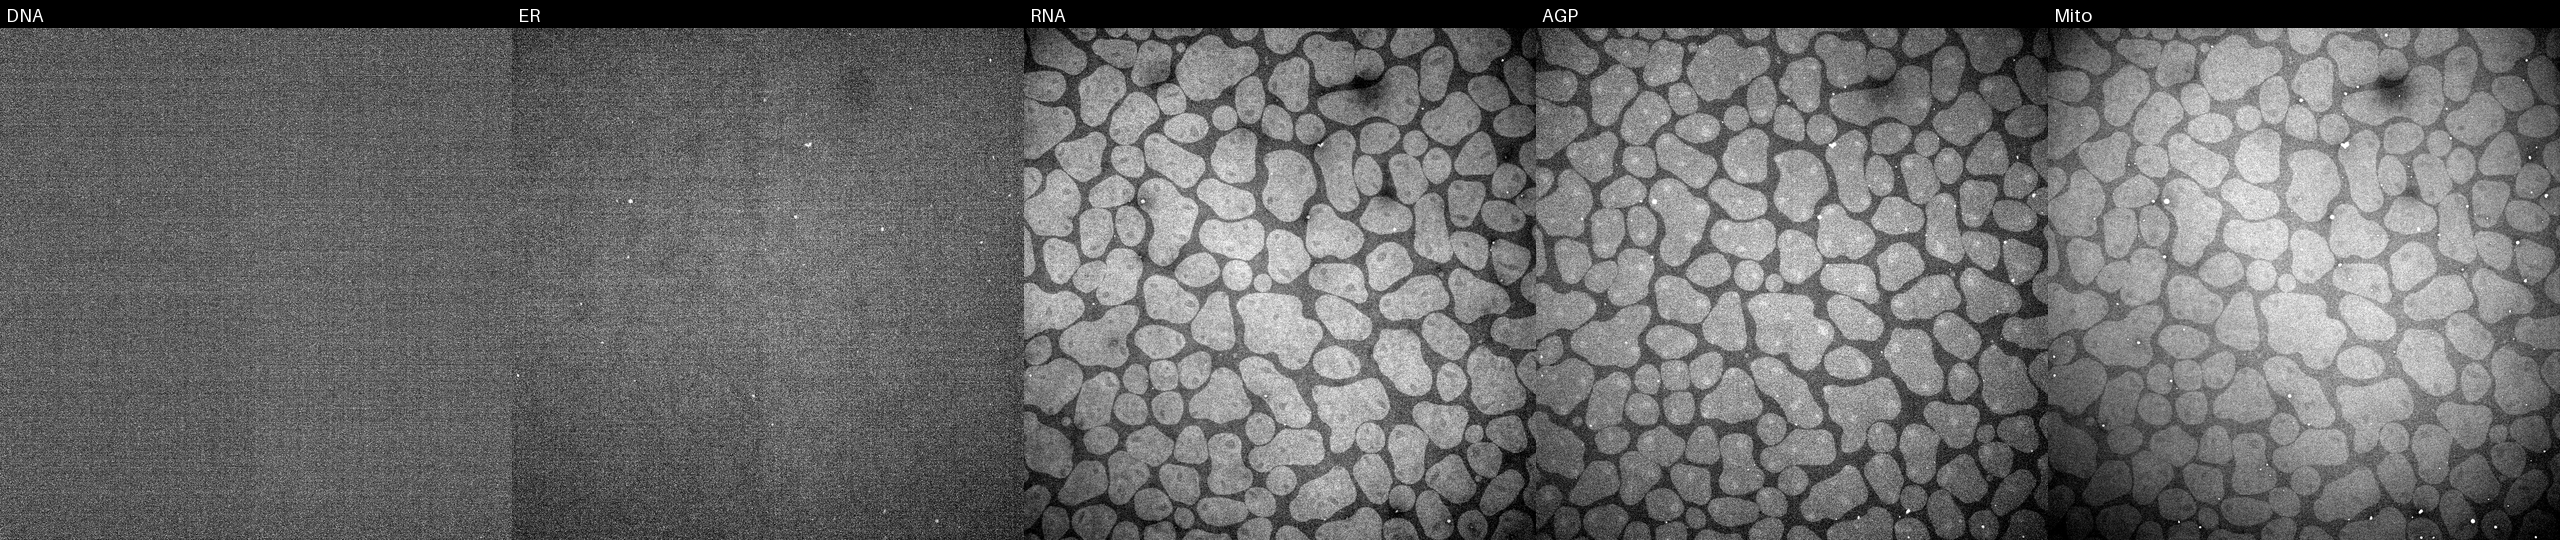
This image strip shows the five Cell Painting channels for a single field of U2OS cells with an unidentified perturbation (not annotated in JUMP metadata). From left to right: DNA, ER, RNA, AGP, and Mito. Source 5, plate ACPJUM032, well I18.